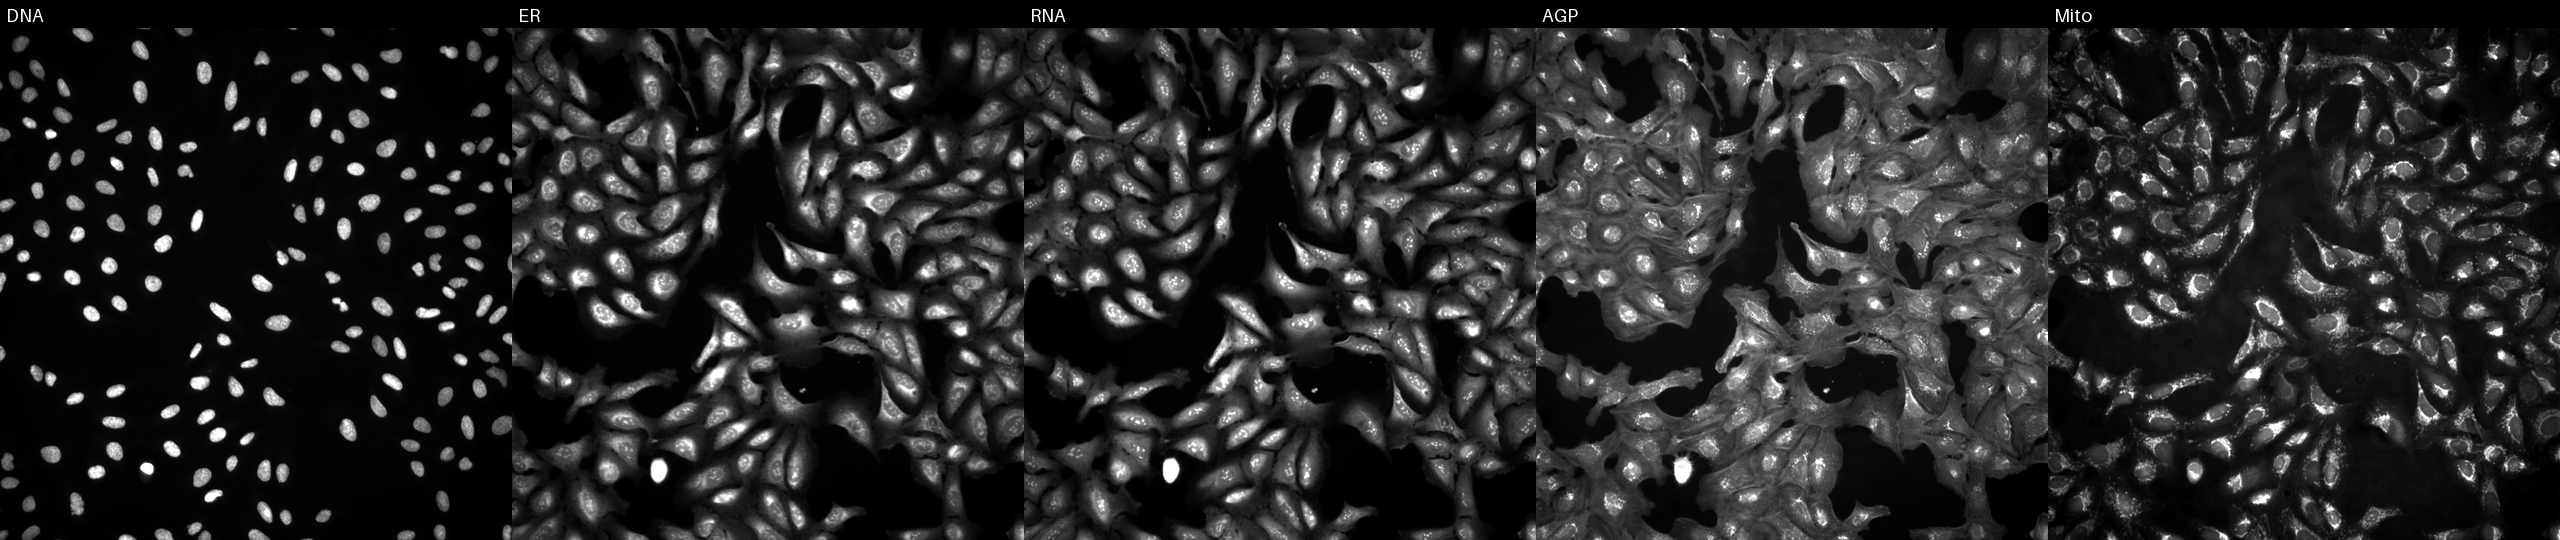
This image strip shows the five Cell Painting channels for a single field of U2OS cells untreated (empty-well control) (JUMP id JCP2022_999999). The five panels, left to right, show DNA (nuclei); ER (endoplasmic reticulum); RNA (nucleoli and cytoplasmic RNA); AGP (actin cytoskeleton, Golgi, and plasma membrane); Mito (mitochondria). Source 4, plate BR00124793, well L14.